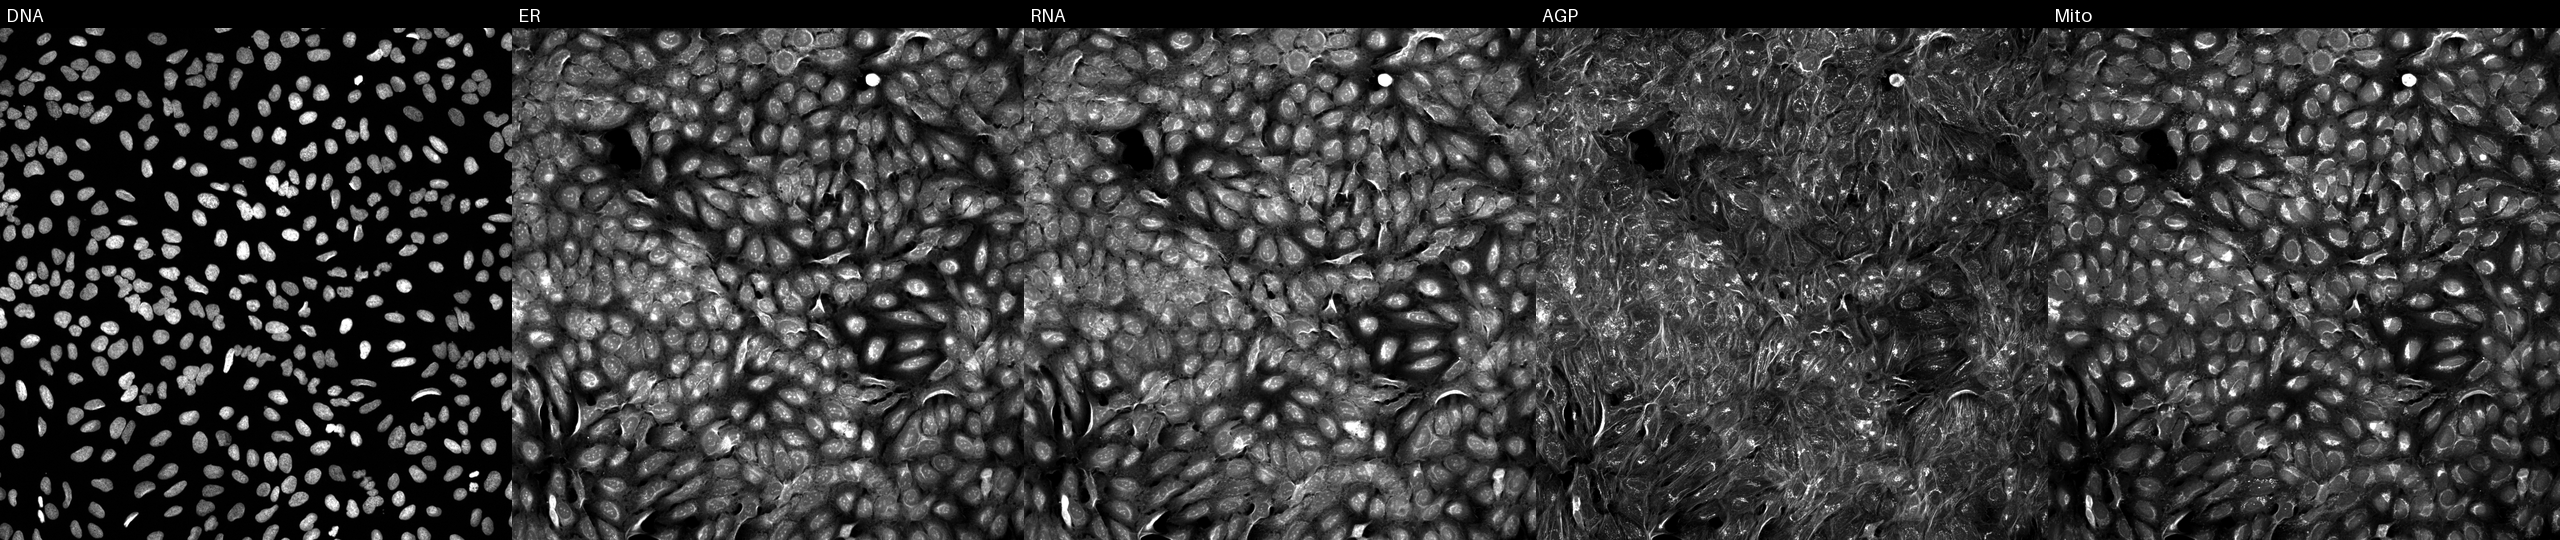
High-content fluorescence microscopy (Cell Painting). Cell line: U2OS. Perturbation: exposed to a small-molecule compound (InChIKey BXBKEAZCEXPIBK-UHFFFAOYSA-N) (JUMP id JCP2022_009231). Channels (left→right): DNA (nuclei); ER (endoplasmic reticulum); RNA (nucleoli and cytoplasmic RNA); AGP (actin cytoskeleton, Golgi, and plasma membrane); Mito (mitochondria). Source 5, plate APTJUM106, well M13.